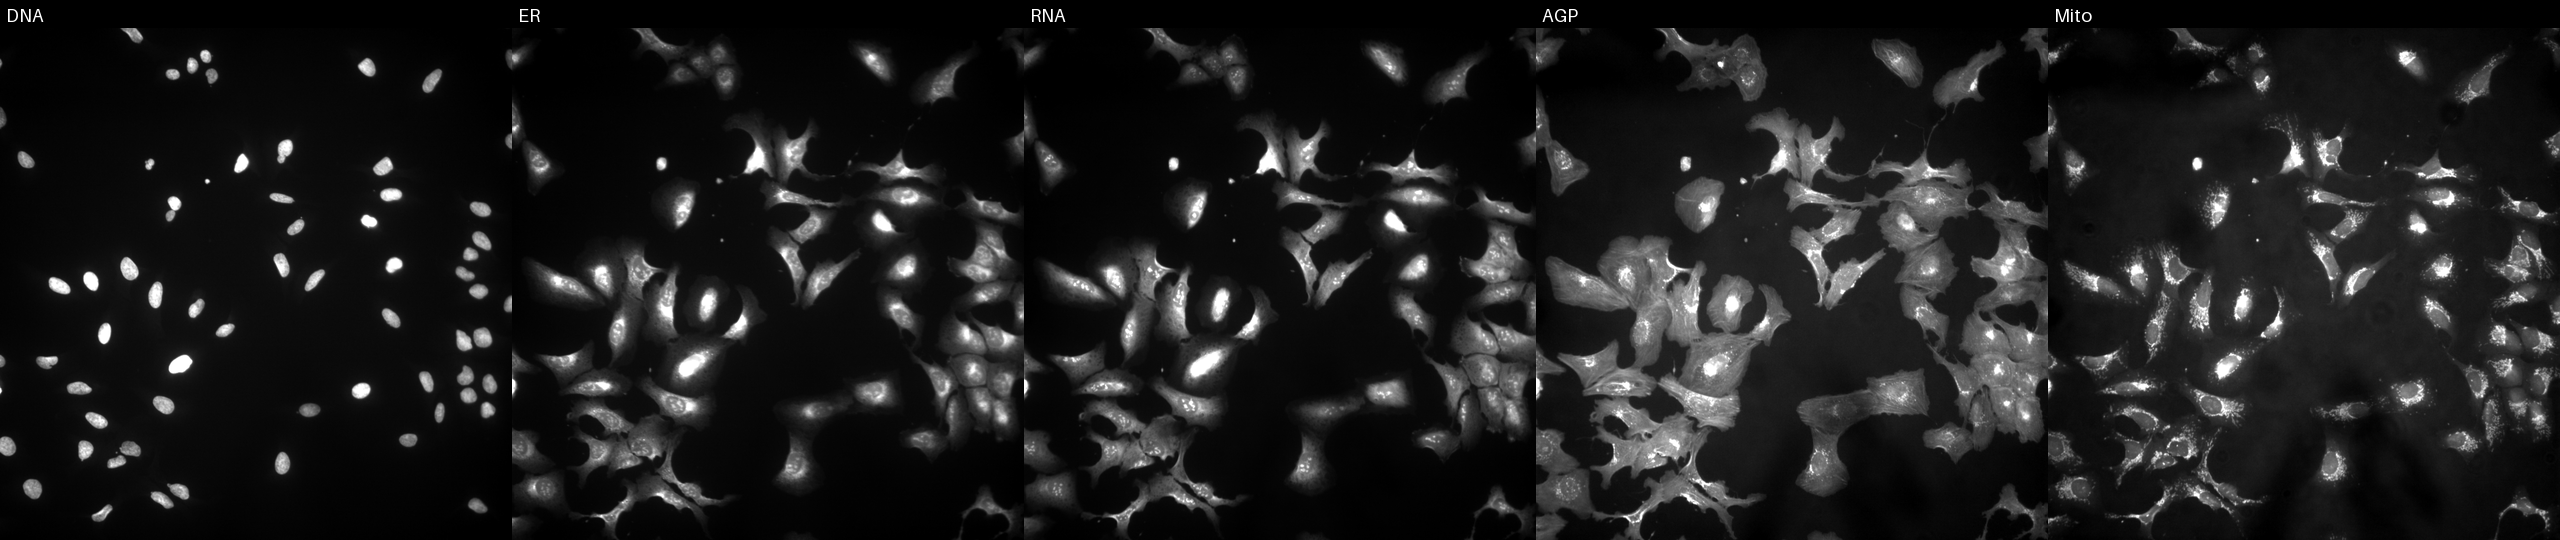
Panels show, left to right, DNA (nuclei); ER (endoplasmic reticulum); RNA (nucleoli and cytoplasmic RNA); AGP (actin cytoskeleton, Golgi, and plasma membrane); Mito (mitochondria). U2OS osteosarcoma cells with HNRNPLL overexpressed (ORF). Cell Painting assay, JUMP-CP dataset.